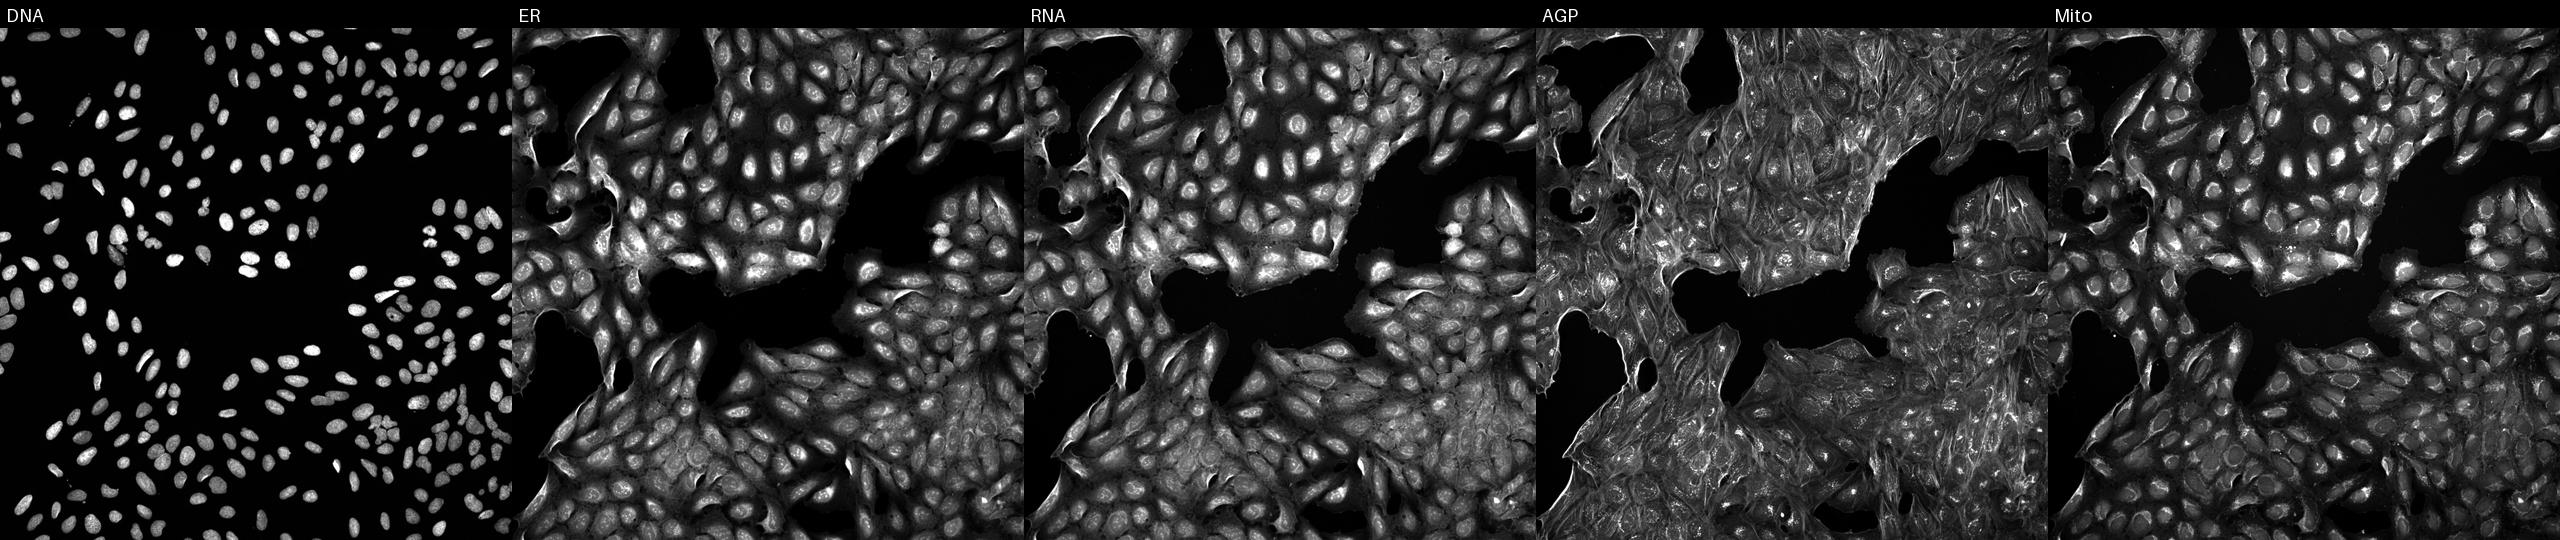
Five-channel Cell Painting image of U2OS cells treated with a small-molecule compound (InChIKey KQRVLWHUQZQFPS-UHFFFAOYSA-N) (JUMP id JCP2022_046391). Channels (left→right): Hoechst 33342, concanavalin A, SYTO 14, phalloidin and WGA, MitoTracker.